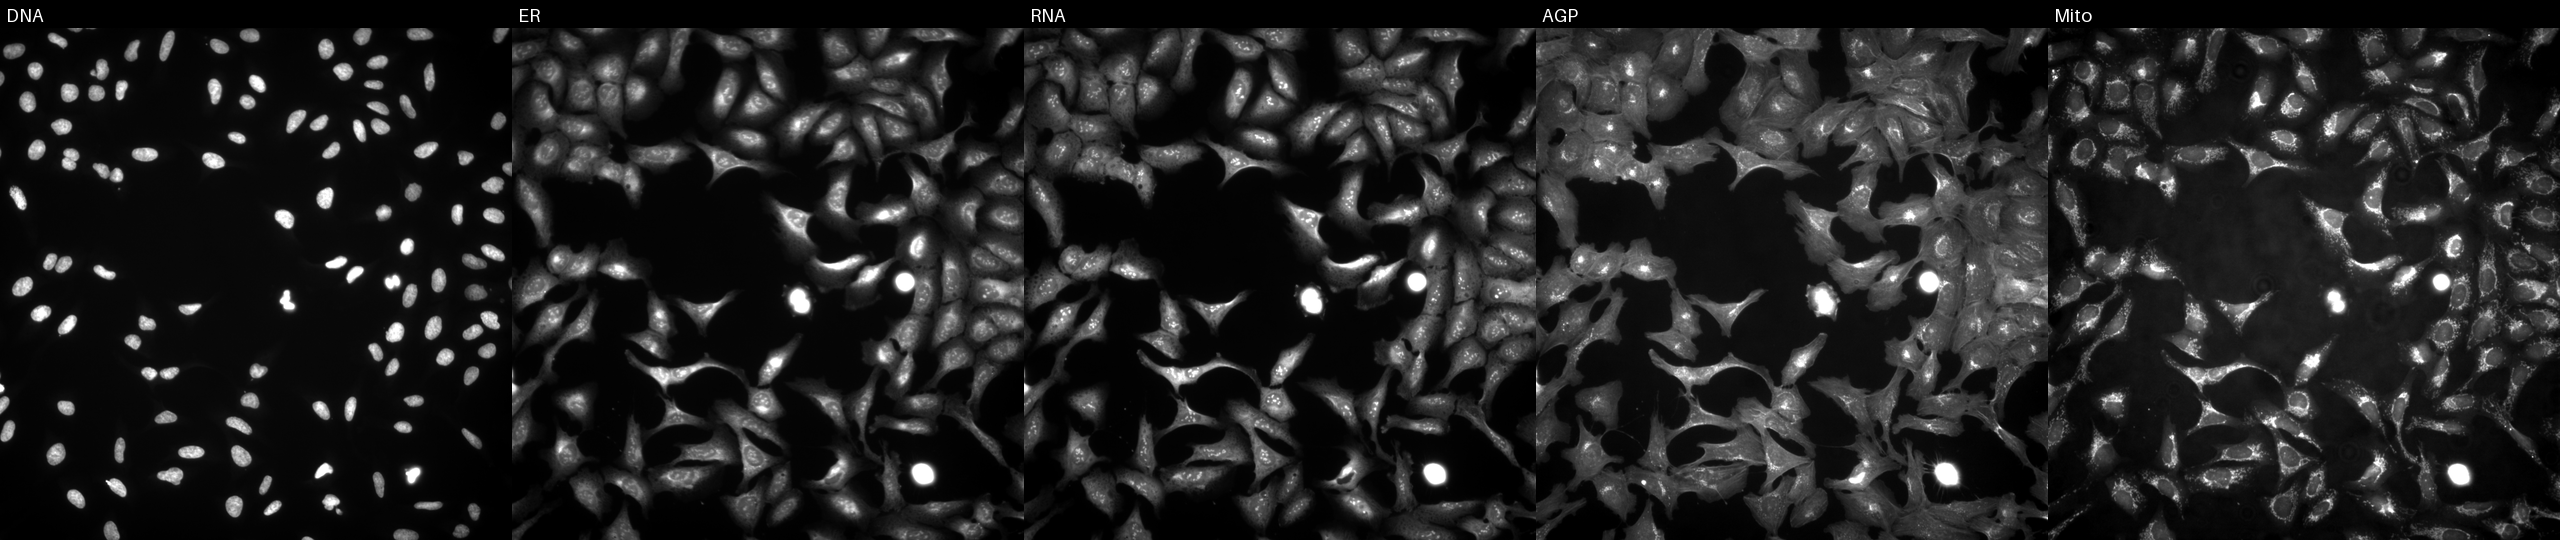
This image strip shows the five Cell Painting channels for a single field of U2OS cells with P2RY2 overexpressed (ORF). Channels (left→right): DNA (nuclei); ER (endoplasmic reticulum); RNA (nucleoli and cytoplasmic RNA); AGP (actin cytoskeleton, Golgi, and plasma membrane); Mito (mitochondria).